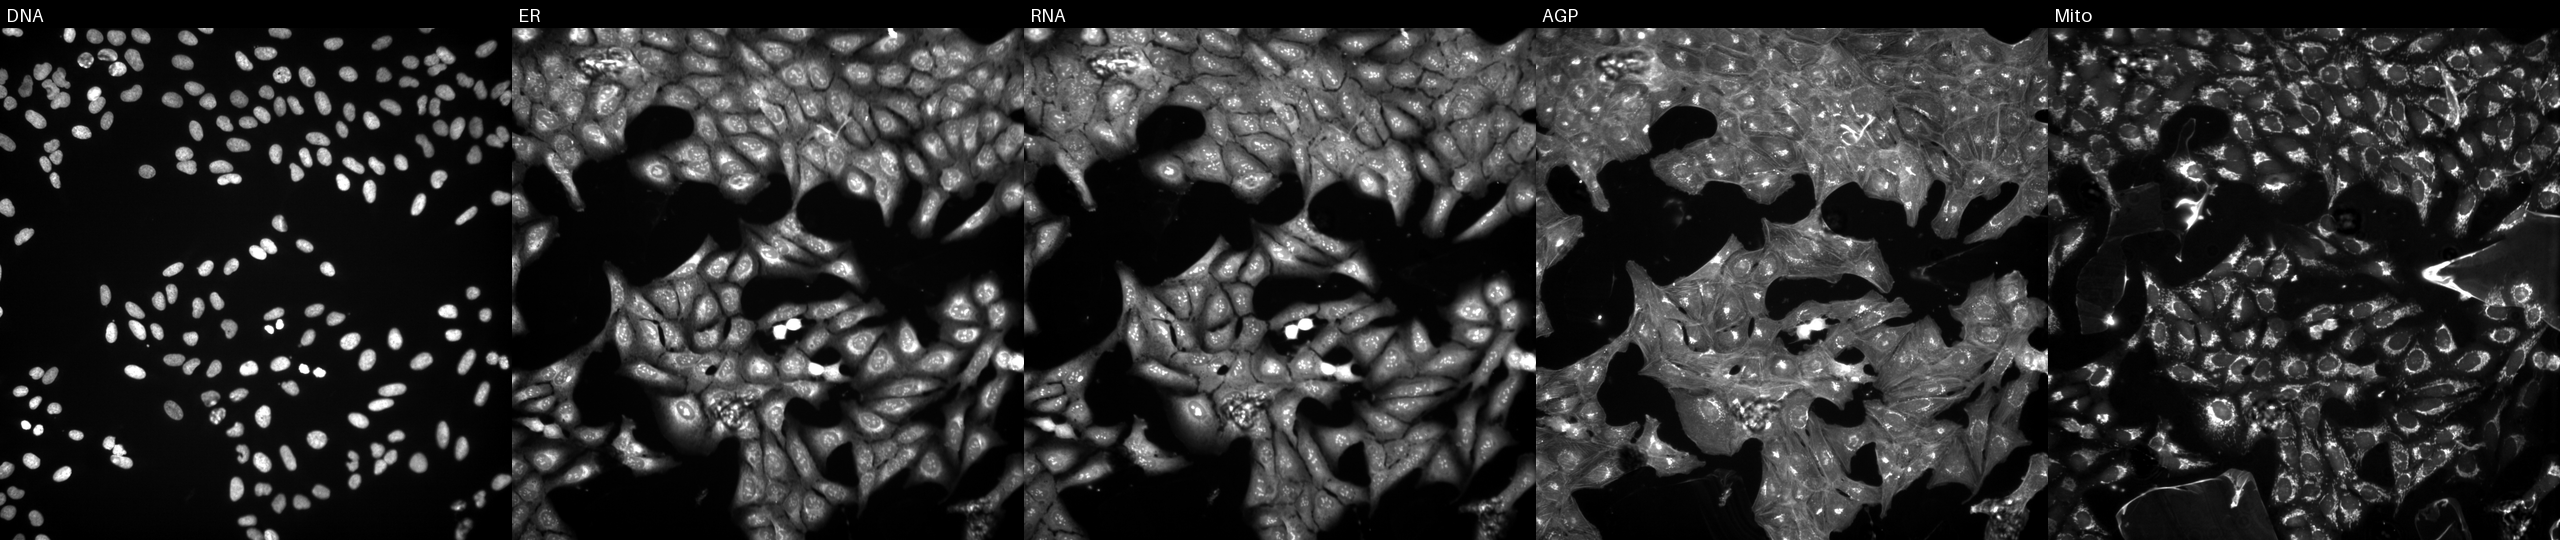
This image strip shows the five Cell Painting channels for a single field of U2OS cells treated with a small-molecule compound [SMILES: c1ccc(-c2[nH]nc(-c3cccs3)c2-c2ncc[nH]2)cc1]. The five panels, left to right, show Hoechst 33342, concanavalin A, SYTO 14, phalloidin and WGA, MitoTracker. Source 3, plate BR5867a3, well L03.